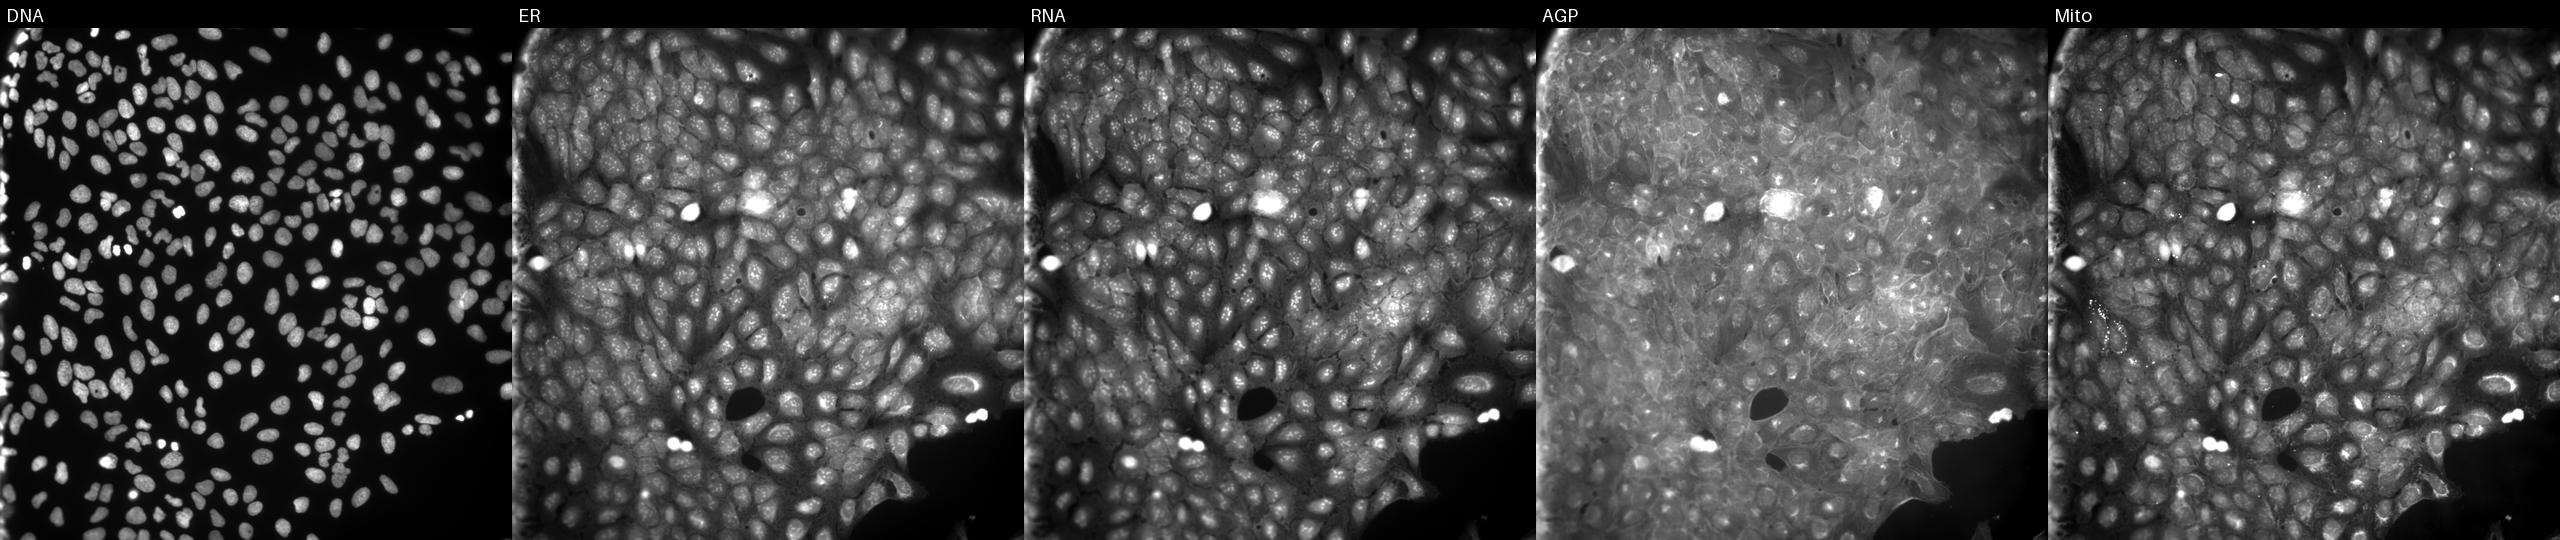
JUMP Cell Painting — COMPOUND plate. U2OS cells exposed to a small-molecule compound. Channels (left→right): Hoechst 33342, concanavalin A, SYTO 14, phalloidin and WGA, MitoTracker.